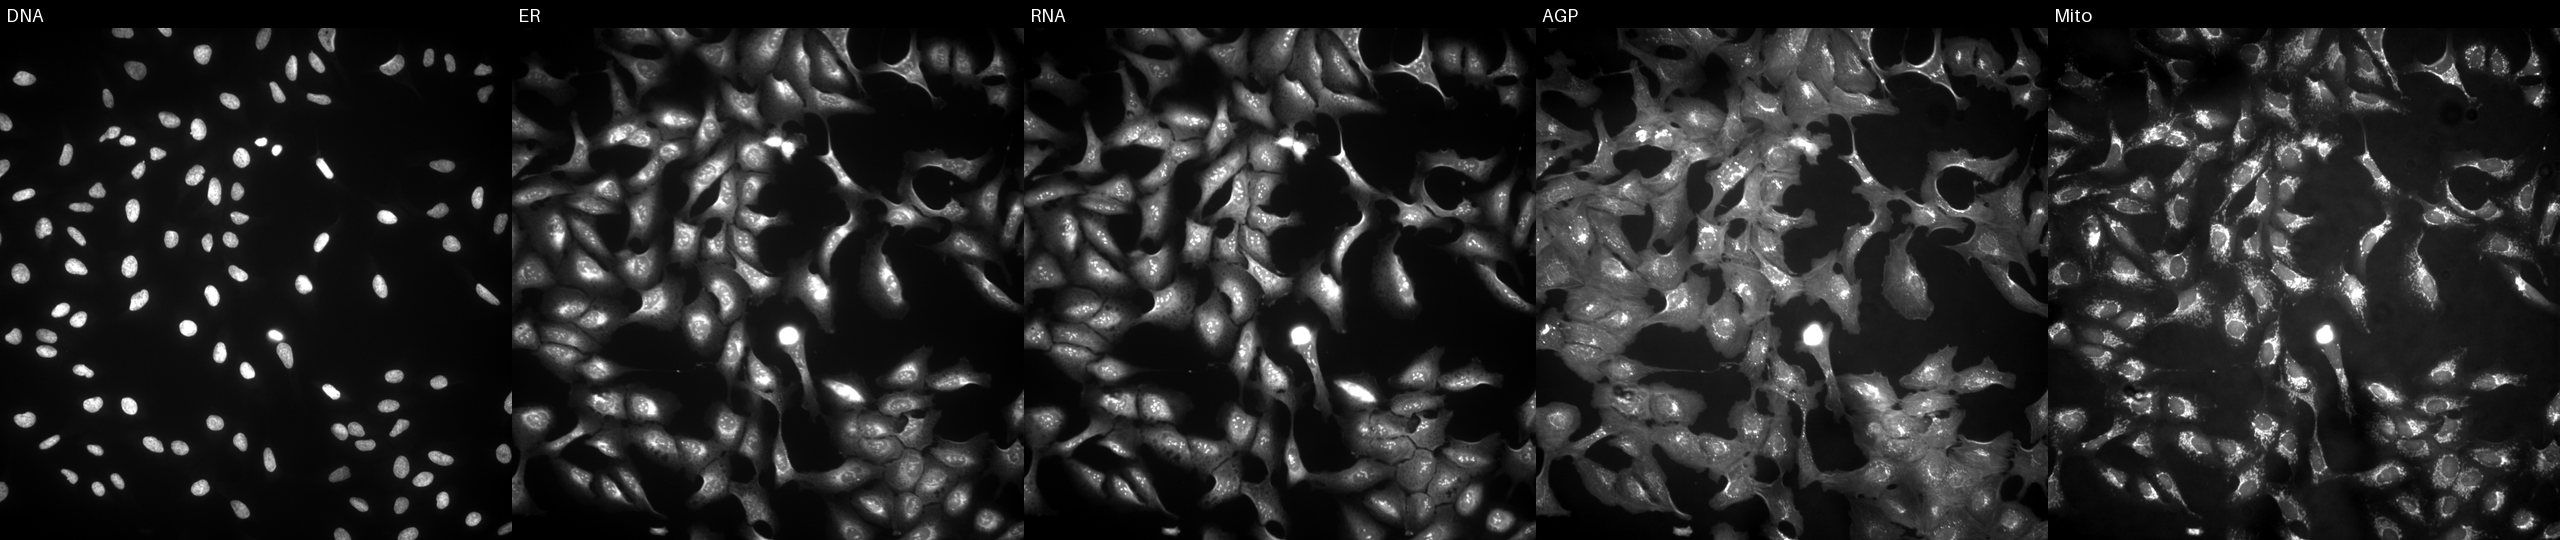
This image strip shows the five Cell Painting channels for a single field of U2OS cells with SNX17 overexpressed (ORF). From left to right: Hoechst 33342, concanavalin A, SYTO 14, phalloidin and WGA, MitoTracker. Source 4, plate BR00123506, well D10.